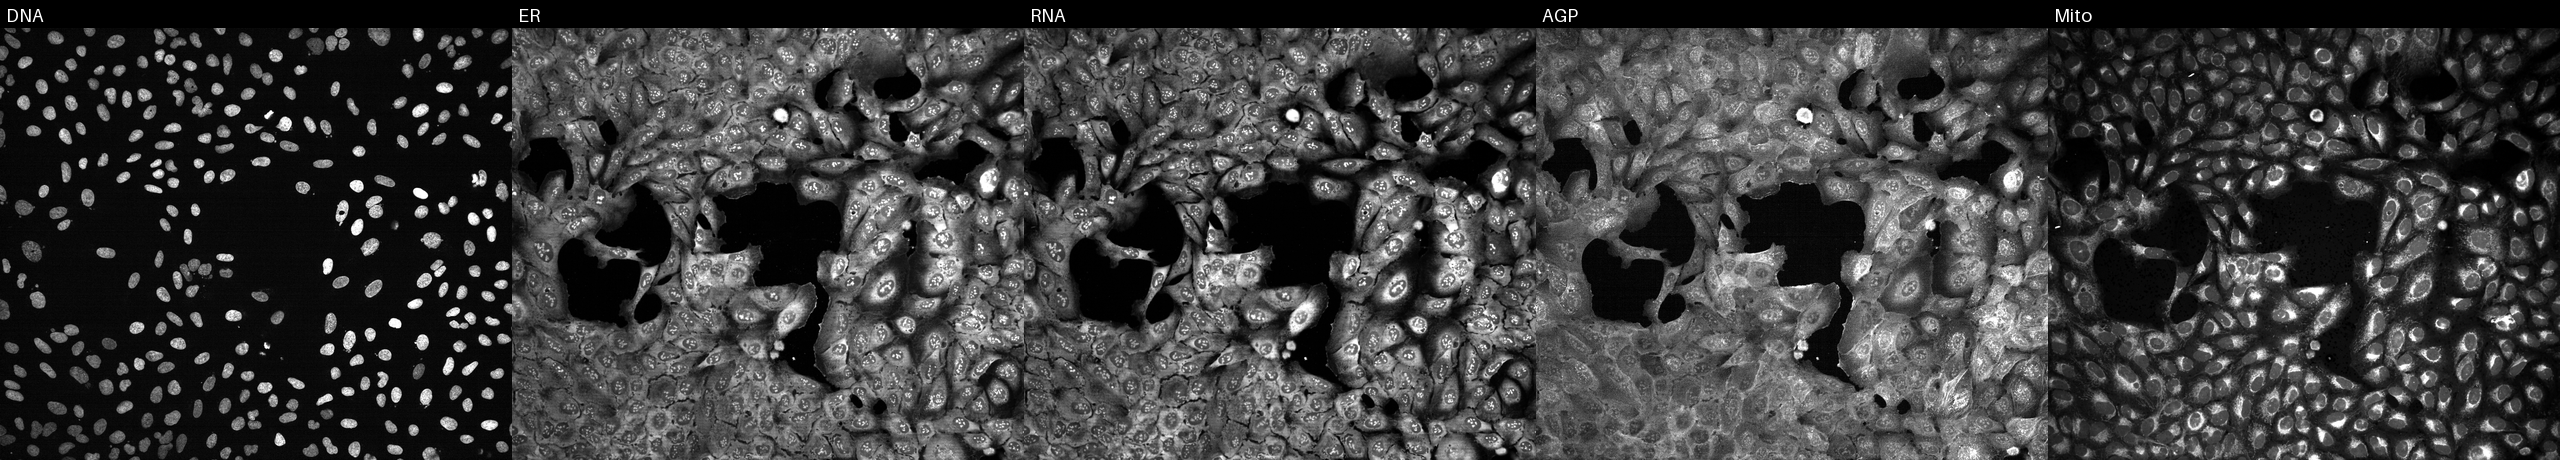
From left to right: Hoechst 33342, concanavalin A, SYTO 14, phalloidin and WGA, MitoTracker. U2OS osteosarcoma cells with MLYCD knocked out by CRISPR. Cell Painting assay, JUMP-CP dataset.